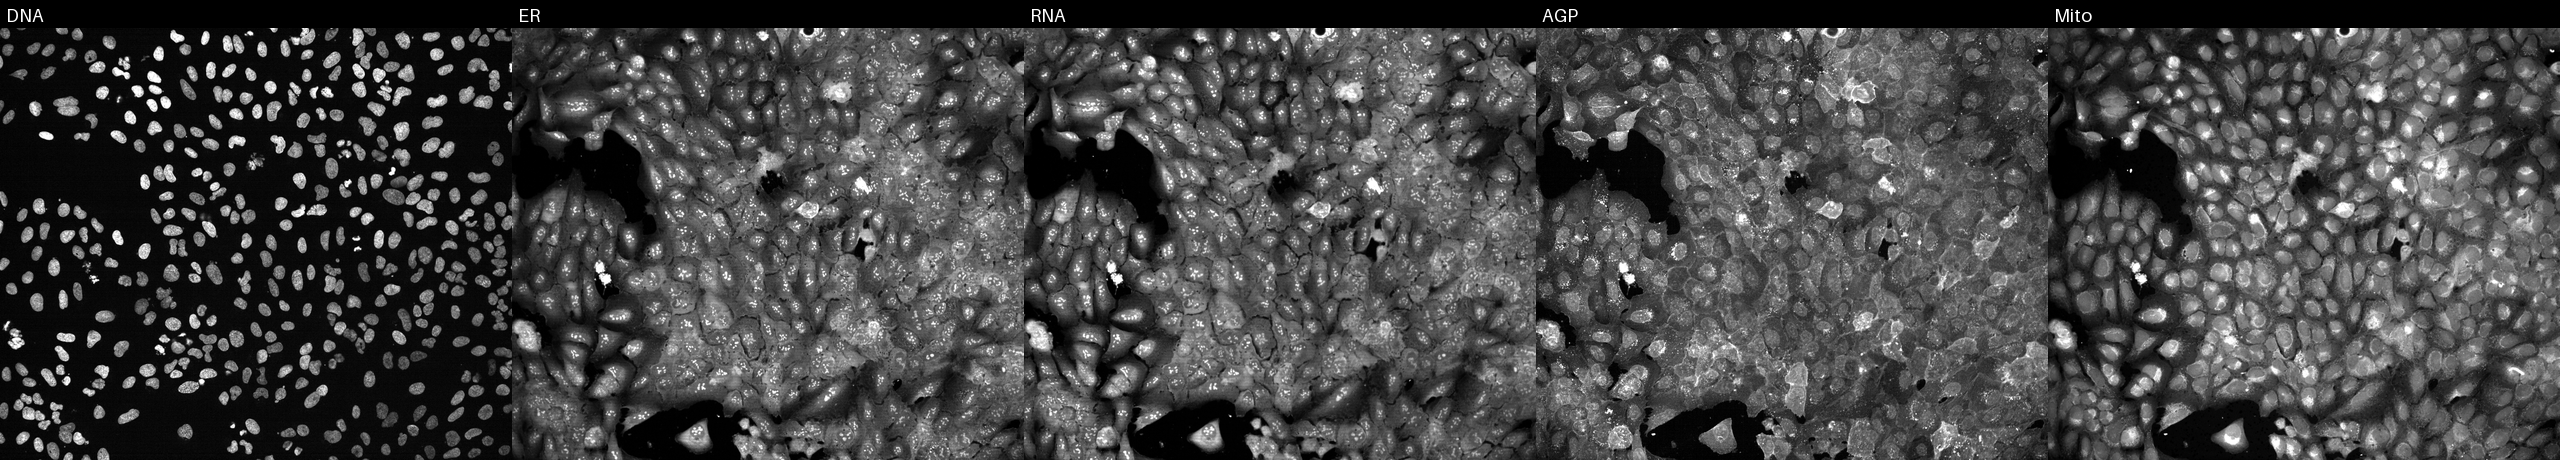
This image strip shows the five Cell Painting channels for a single field of U2OS cells with PLA2G4C knocked out by CRISPR (JUMP id JCP2022_805226). The five panels, left to right, show DNA (nuclei); ER (endoplasmic reticulum); RNA (nucleoli and cytoplasmic RNA); AGP (actin cytoskeleton, Golgi, and plasma membrane); Mito (mitochondria).